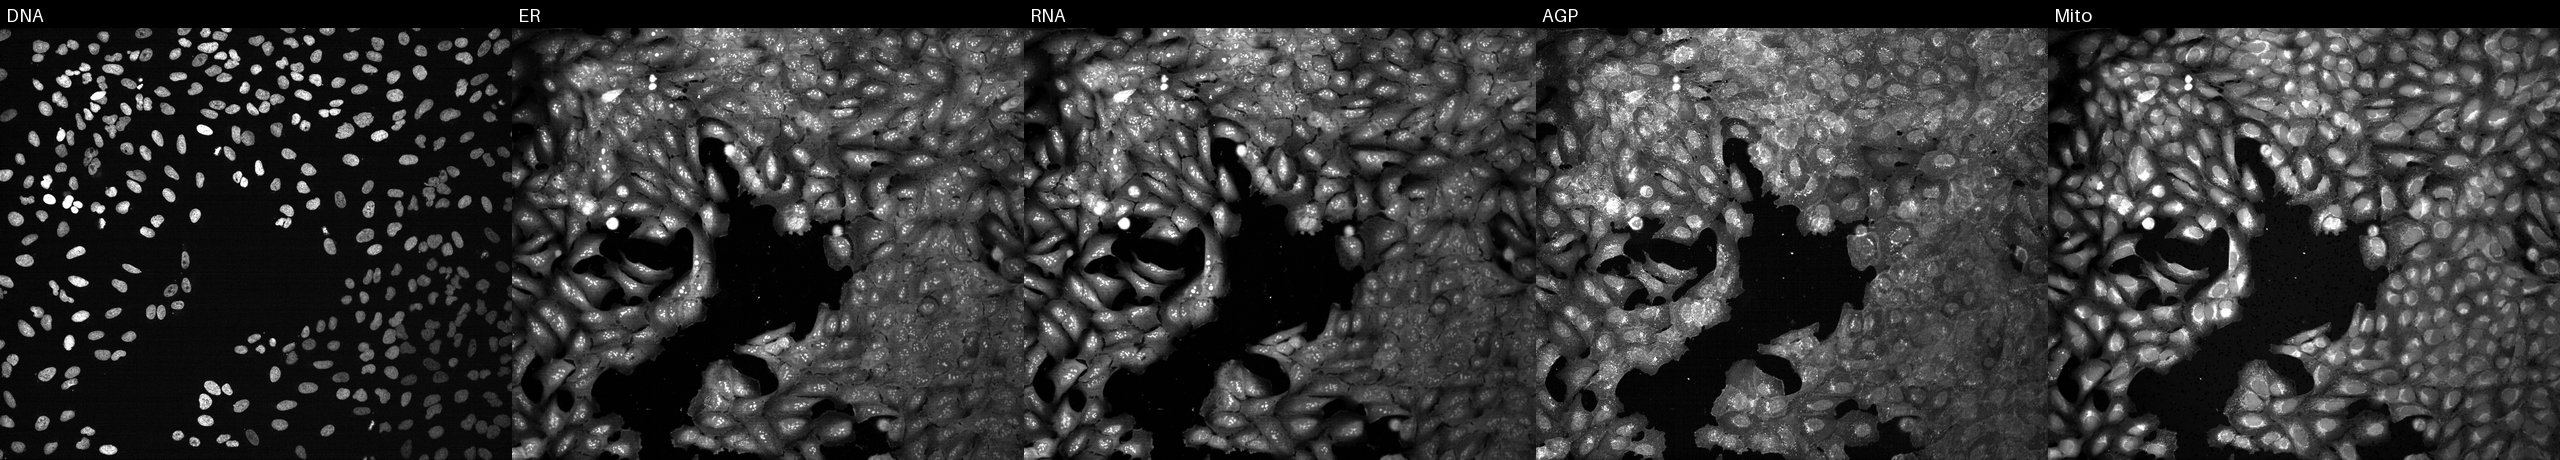
This image strip shows the five Cell Painting channels for a single field of U2OS cells CRISPR-edited to disrupt NAE1. Channels (left→right): DNA (nuclei); ER (endoplasmic reticulum); RNA (nucleoli and cytoplasmic RNA); AGP (actin cytoskeleton, Golgi, and plasma membrane); Mito (mitochondria).